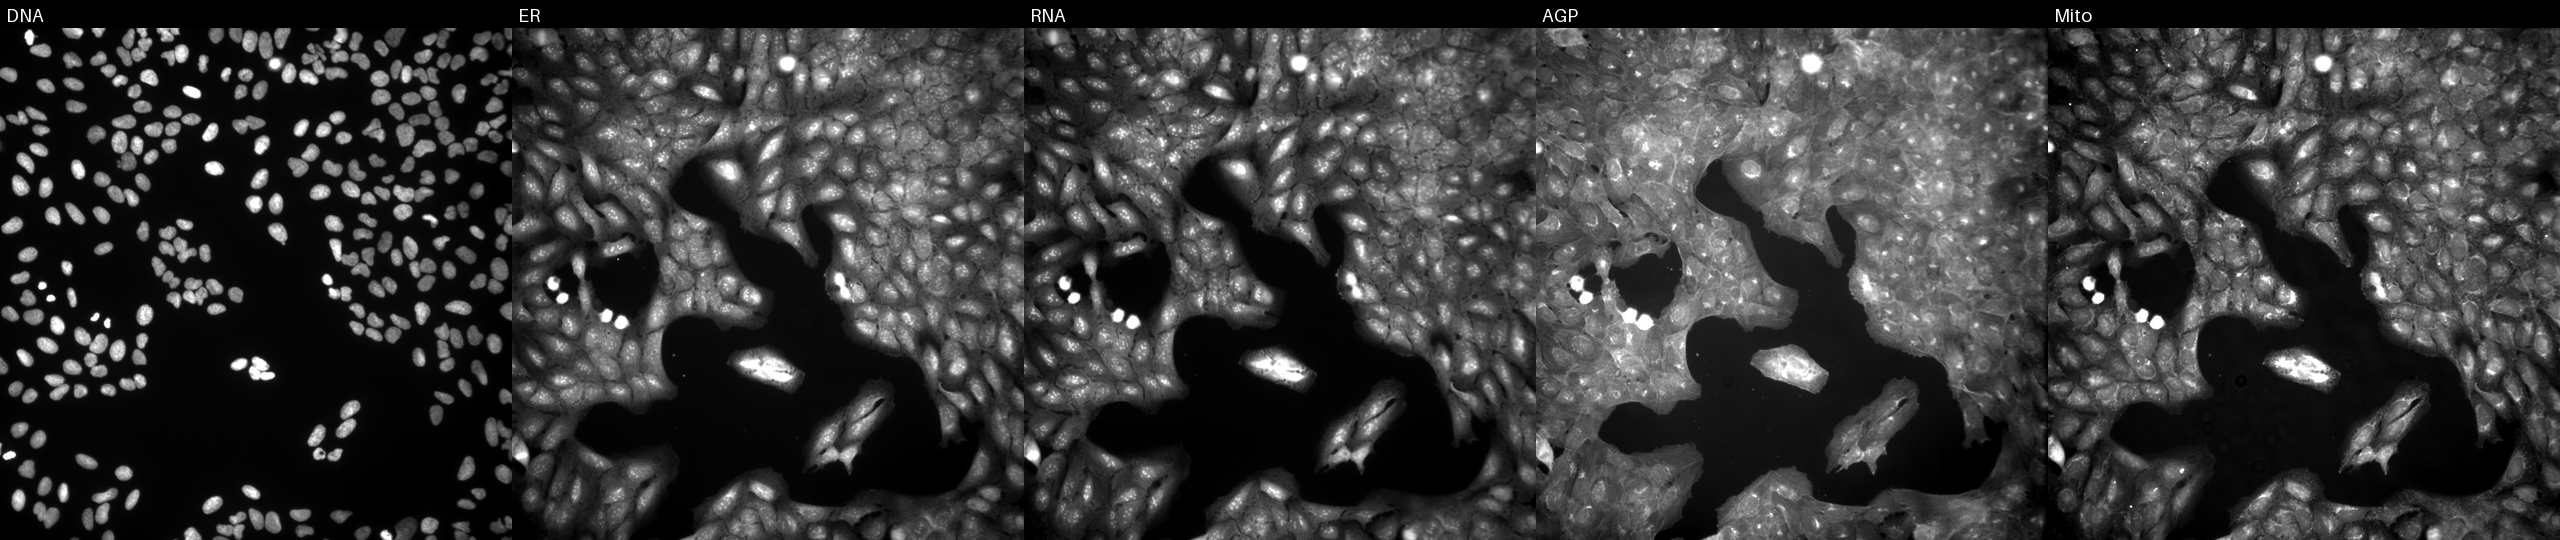
JUMP Cell Painting — COMPOUND plate. U2OS cells treated with a small-molecule compound (InChIKey PXPASPJHPQXWFE-UHFFFAOYSA-N) (JUMP id JCP2022_071631). The five panels, left to right, show DNA, ER, RNA, AGP, and Mito. Source 9, plate GR00003382, well D37.